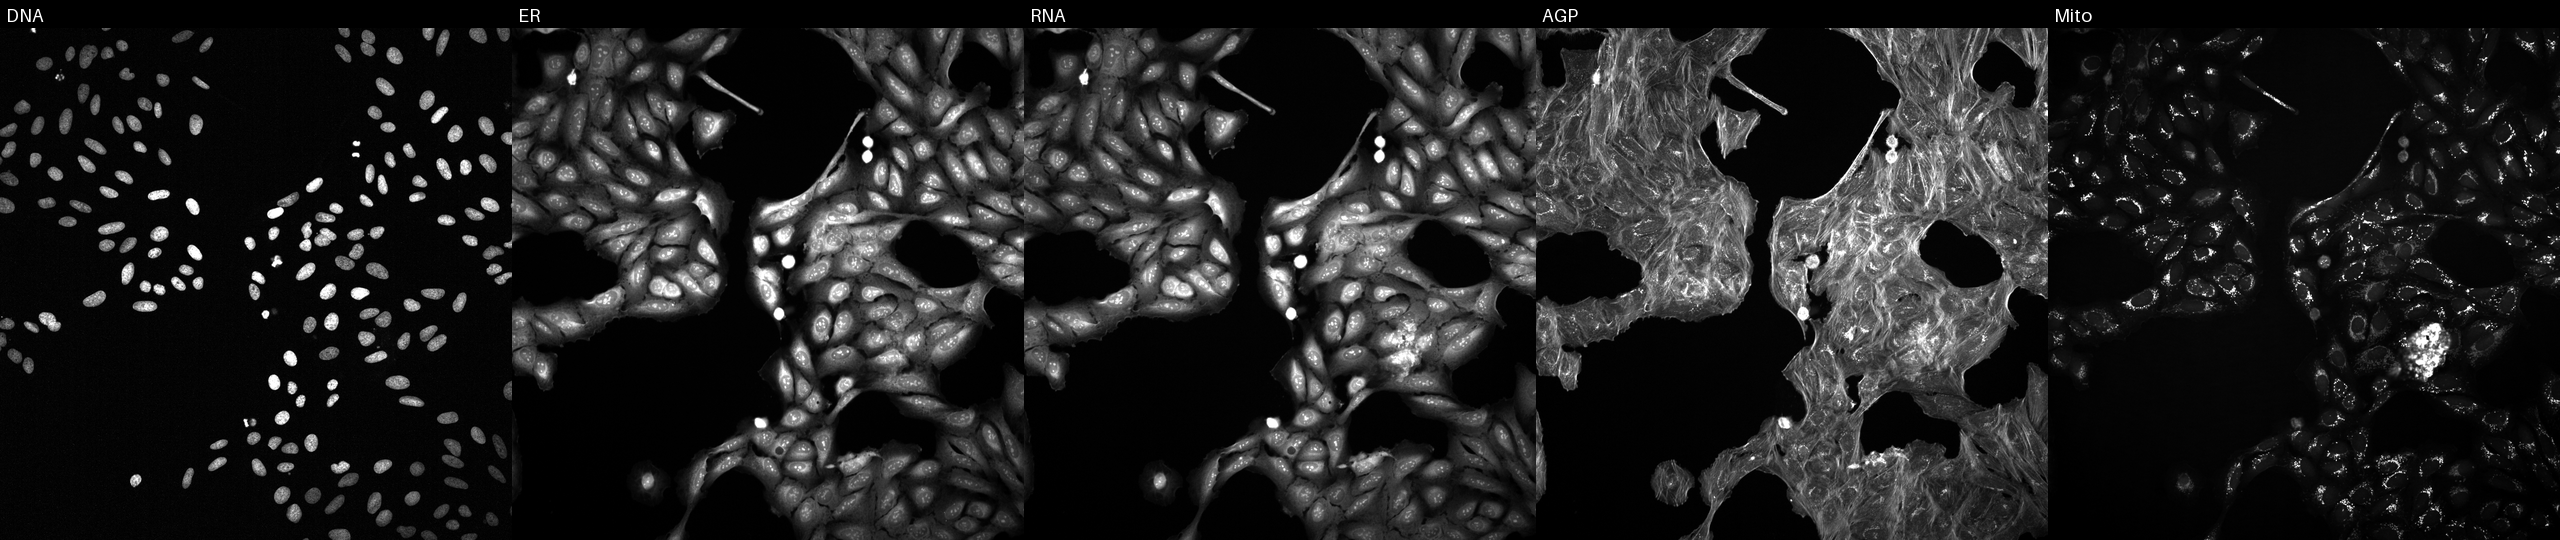
This image strip shows the five Cell Painting channels for a single field of U2OS cells perturbed with a small-molecule compound. Panels show, left to right, Hoechst 33342, concanavalin A, SYTO 14, phalloidin and WGA, MitoTracker.